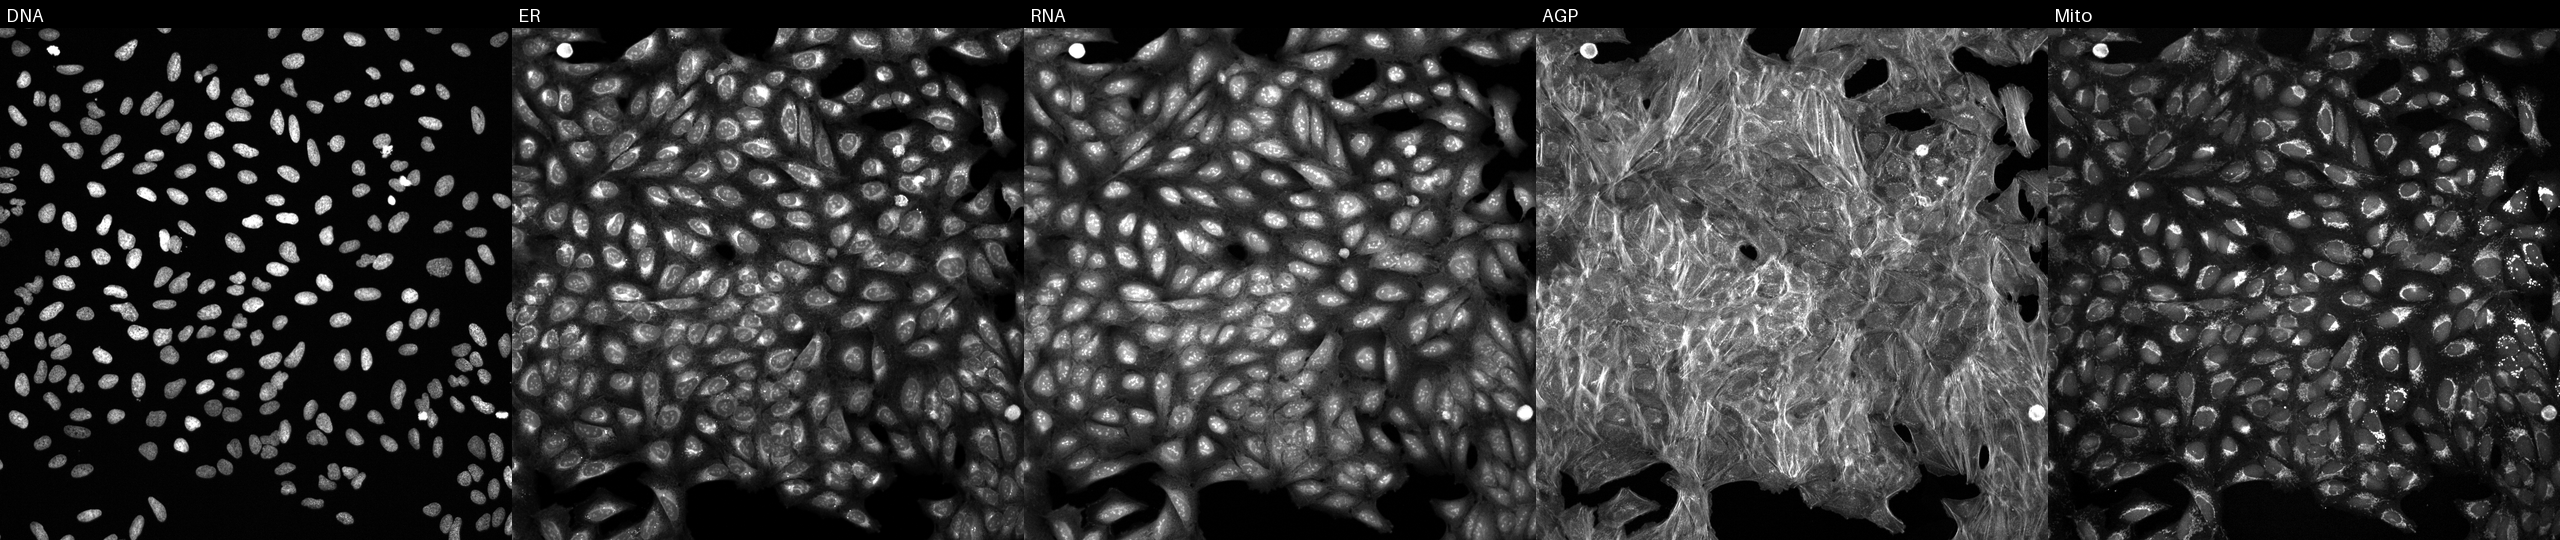
U2OS cells, Cell Painting assay, perturbed with a small-molecule compound (InChIKey NLSSUSRERAMBTA-UHFFFAOYSA-N) [SMILES: O=C(Nc1ccc(N2CCC(C(=O)N3CCOCC3)CC2)cc1)c1cnc(Oc2ccccc2)nc1] (JUMP id JCP2022_059825). Panels show, left to right, DNA, ER, RNA, AGP, and Mito. Each panel is percentile-stretched 16-bit fluorescence.